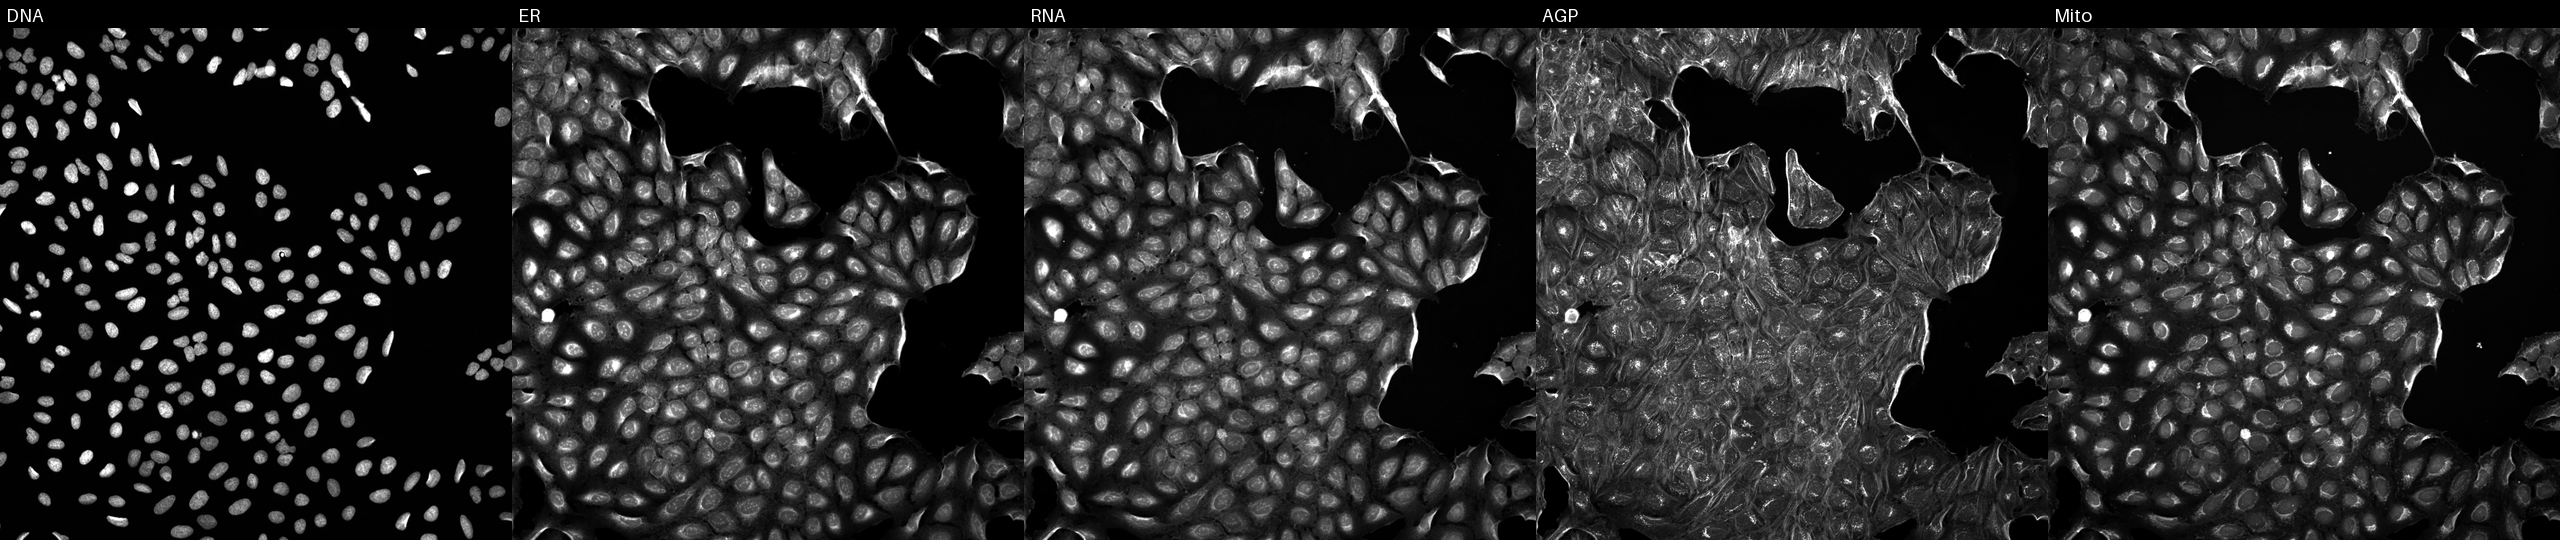
This image strip shows the five Cell Painting channels for a single field of U2OS cells treated with aloxistatin (positive-control compound) (JUMP id JCP2022_085227). Panels show, left to right, DNA (nuclei); ER (endoplasmic reticulum); RNA (nucleoli and cytoplasmic RNA); AGP (actin cytoskeleton, Golgi, and plasma membrane); Mito (mitochondria). Source 5, plate APTJUM105, well I01.